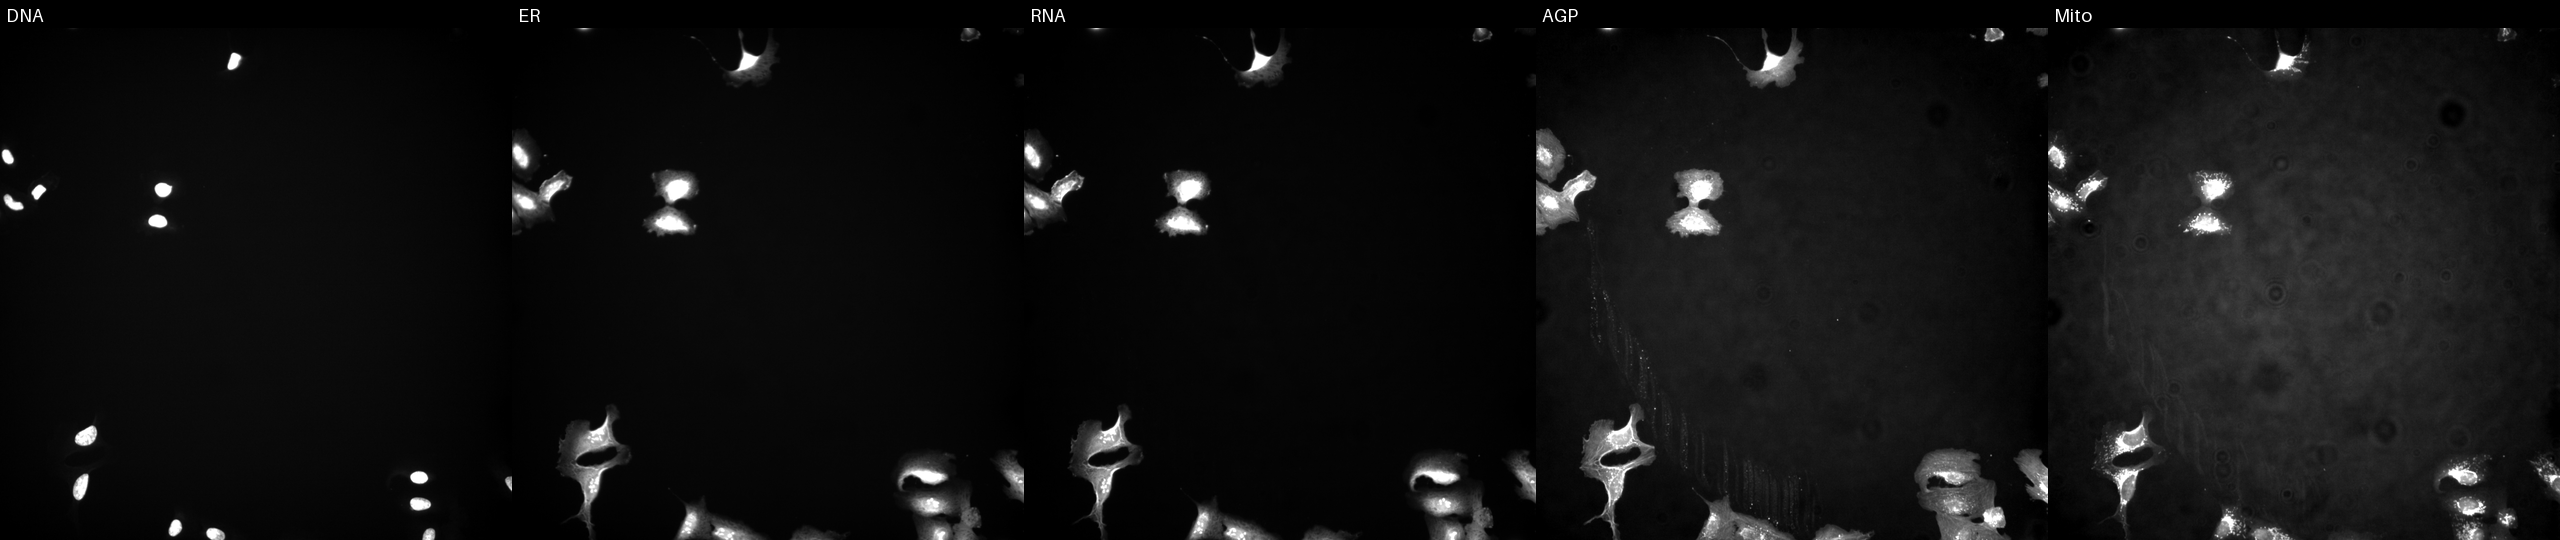
JUMP Cell Painting — ORF plate. U2OS cells in an empty control well (no perturbation) (JUMP id JCP2022_999999). From left to right: DNA (nuclei); ER (endoplasmic reticulum); RNA (nucleoli and cytoplasmic RNA); AGP (actin cytoskeleton, Golgi, and plasma membrane); Mito (mitochondria). Source 4, plate BR00117035, well O03.